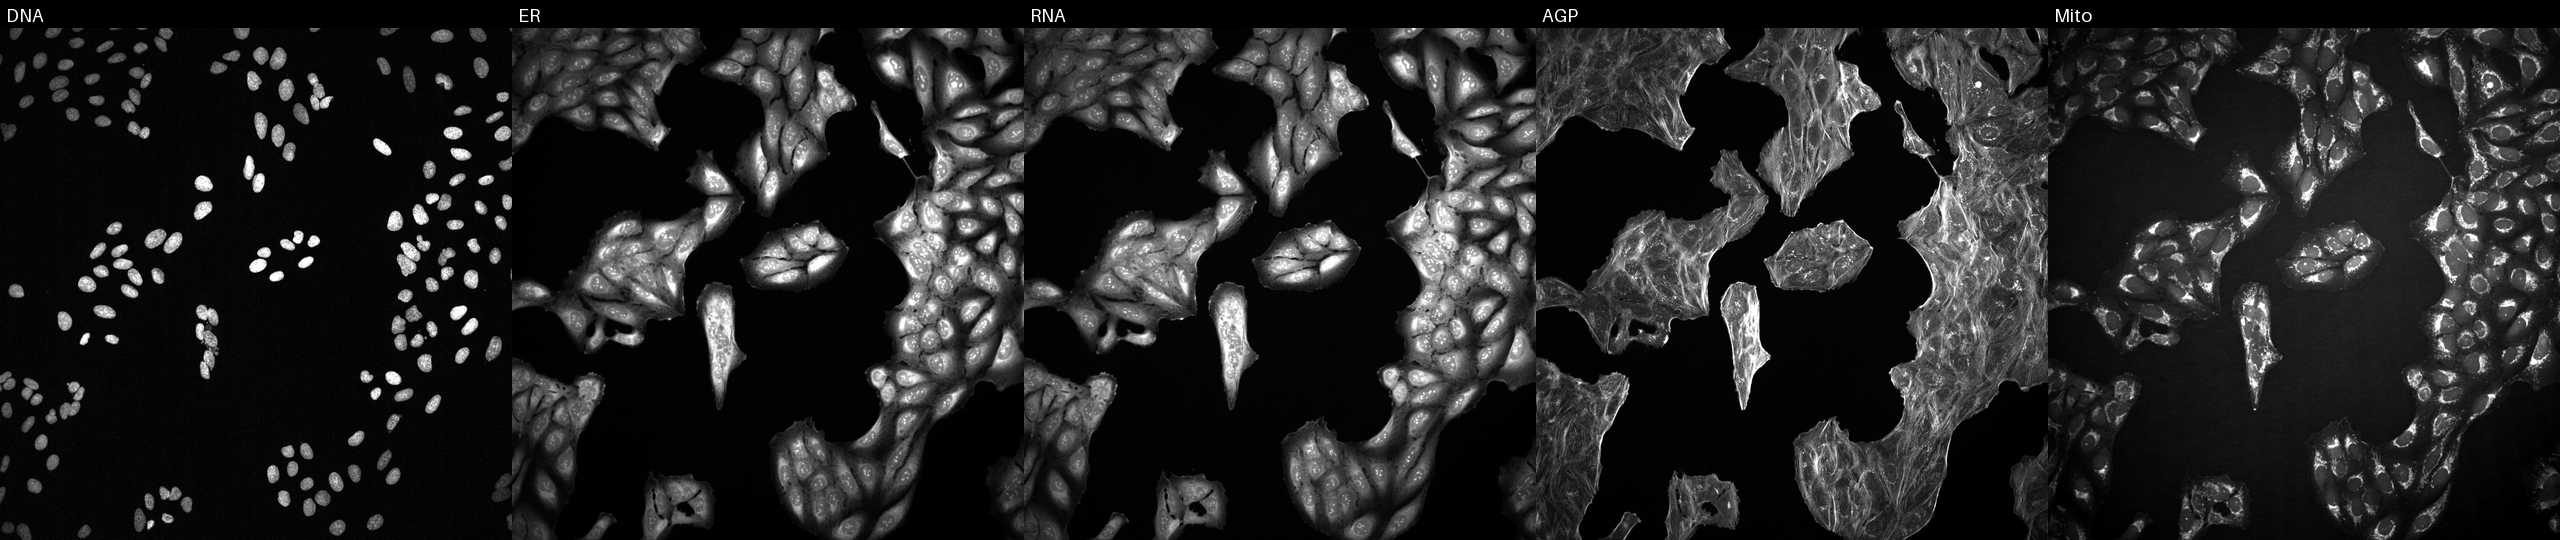
High-content fluorescence microscopy (Cell Painting). Cell line: U2OS. Perturbation: treated with a small-molecule compound [SMILES: COc1ccccc1C(=O)Nc1ccc(-c2cn3cccnc3n2)cc1]. From left to right: DNA (nuclei); ER (endoplasmic reticulum); RNA (nucleoli and cytoplasmic RNA); AGP (actin cytoskeleton, Golgi, and plasma membrane); Mito (mitochondria). Source 2, plate 1053601763, well D09.